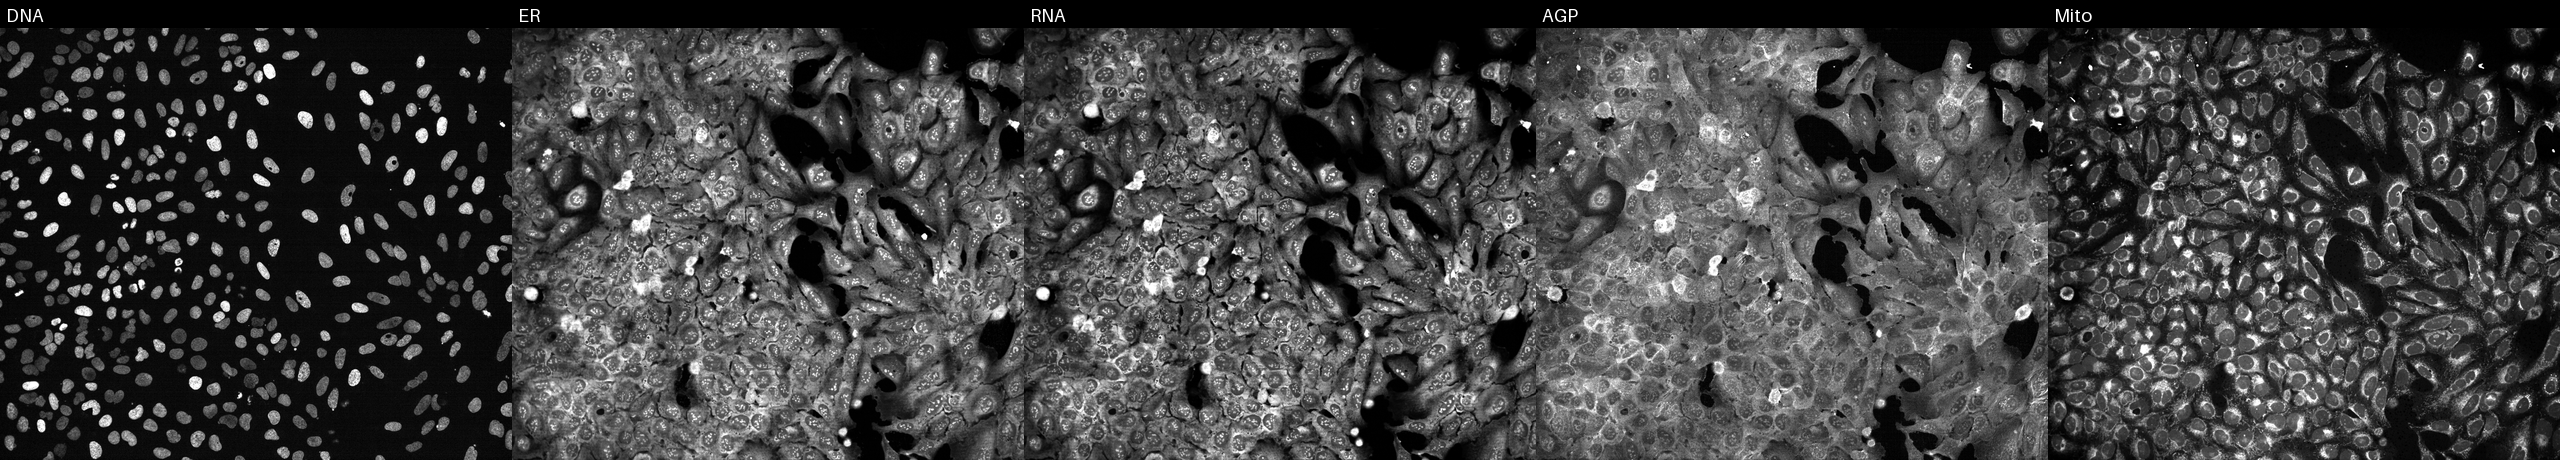
Five-channel Cell Painting image of U2OS cells with GCLM knocked out by CRISPR. The five panels, left to right, show DNA (nuclei); ER (endoplasmic reticulum); RNA (nucleoli and cytoplasmic RNA); AGP (actin cytoskeleton, Golgi, and plasma membrane); Mito (mitochondria).